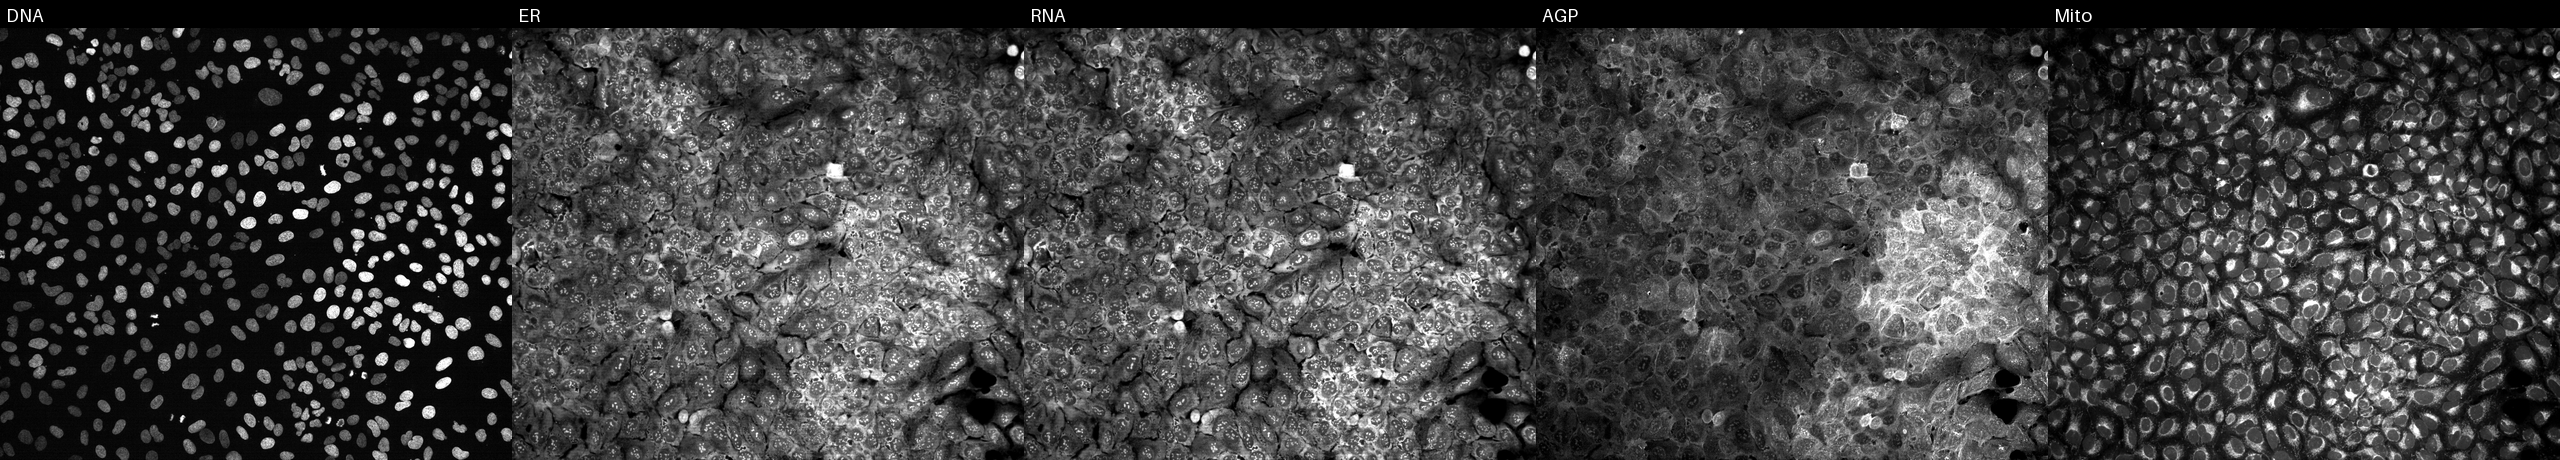
This image strip shows the five Cell Painting channels for a single field of U2OS cells with FAH knocked out by CRISPR (JUMP id JCP2022_802255). From left to right: Hoechst 33342, concanavalin A, SYTO 14, phalloidin and WGA, MitoTracker.